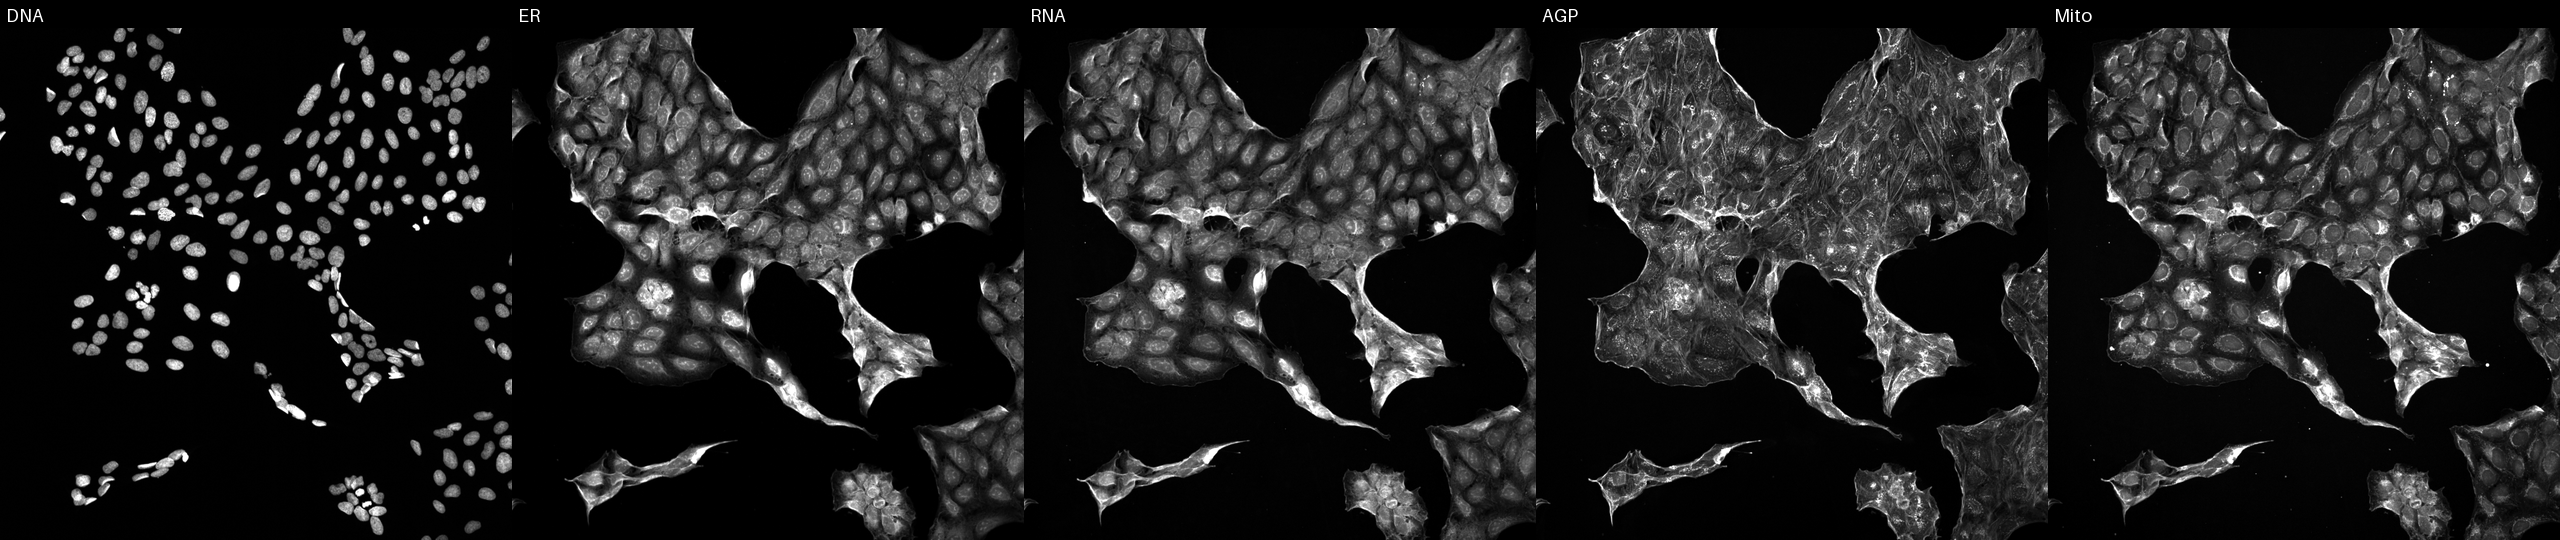
JUMP Cell Painting — COMPOUND plate. U2OS cells treated with LY2109761 (positive-control compound). Channels (left→right): Hoechst 33342, concanavalin A, SYTO 14, phalloidin and WGA, MitoTracker.